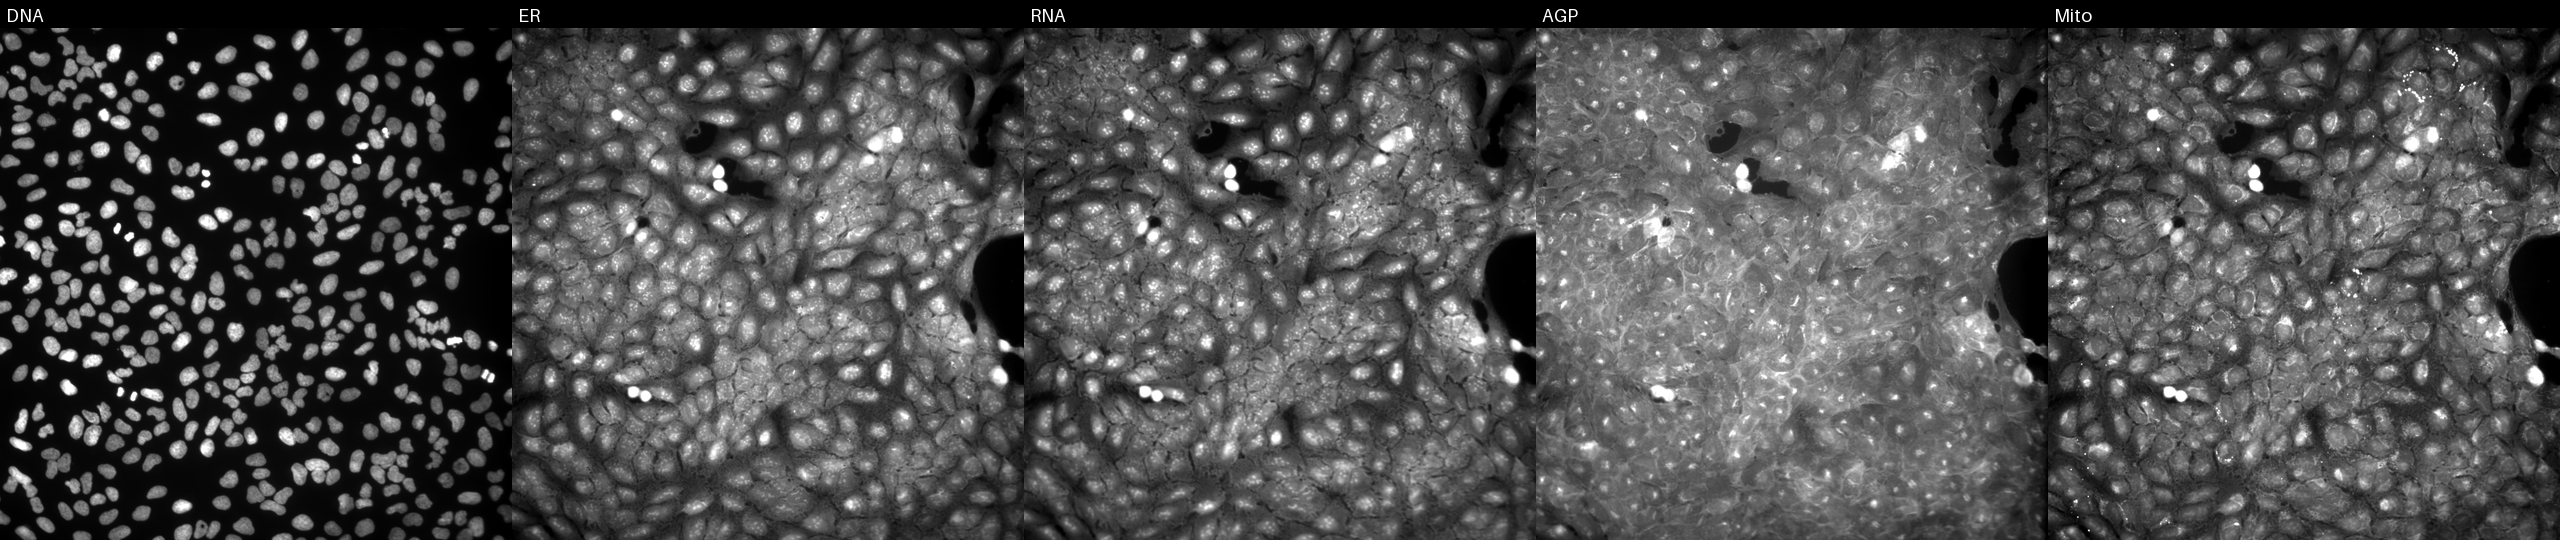
High-content fluorescence microscopy (Cell Painting). Cell line: U2OS. Perturbation: exposed to a small-molecule compound (InChIKey PVZQUNQVFBBAPG-UHFFFAOYSA-N) [SMILES: CCc1ccccc1NC(=O)CCN1C(=O)c2ccccc2C1=O]. From left to right: DNA (nuclei); ER (endoplasmic reticulum); RNA (nucleoli and cytoplasmic RNA); AGP (actin cytoskeleton, Golgi, and plasma membrane); Mito (mitochondria).